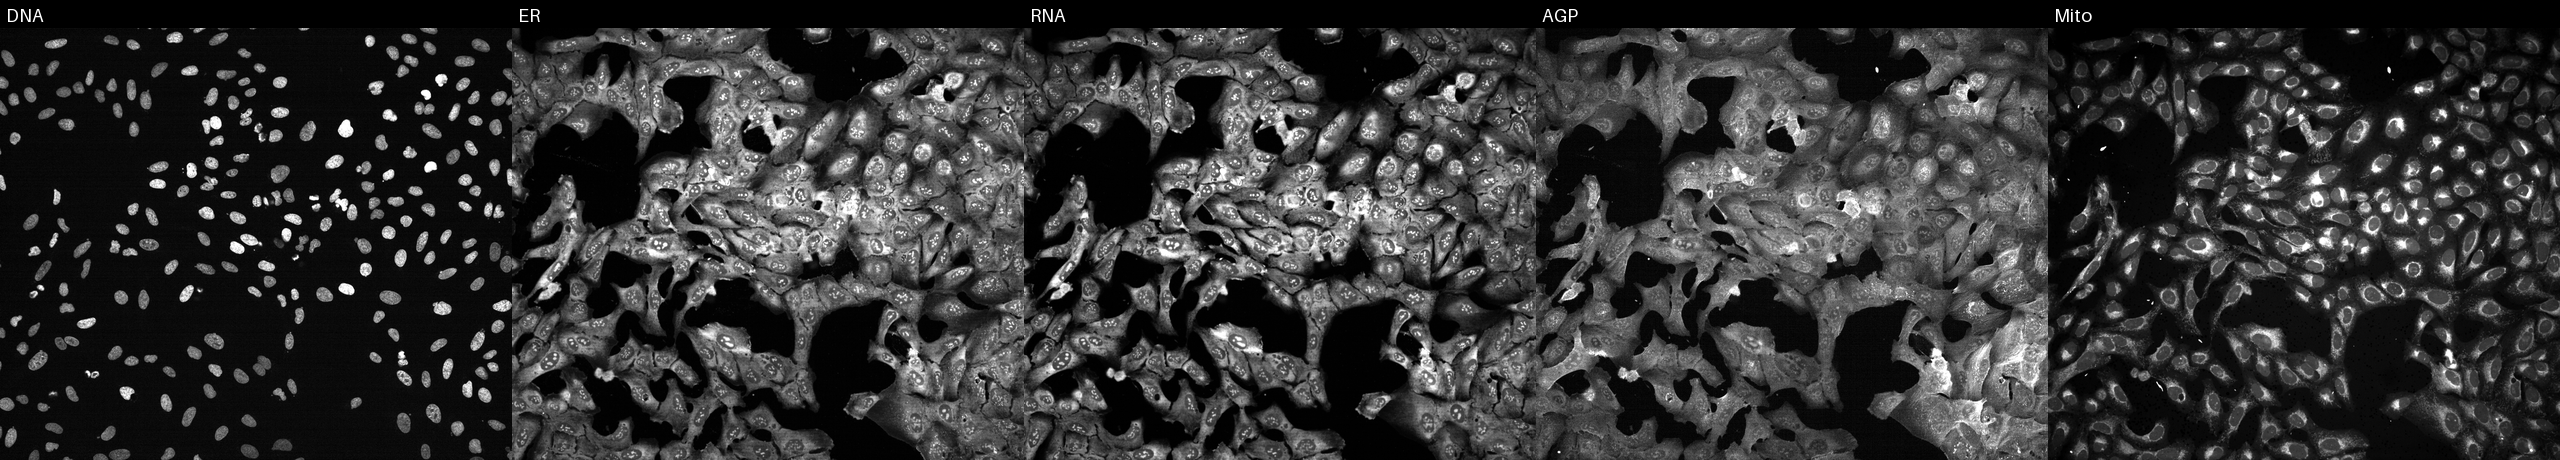
JUMP Cell Painting — CRISPR plate. U2OS cells with SMUG1 knocked out by CRISPR. Panels show, left to right, DNA (nuclei); ER (endoplasmic reticulum); RNA (nucleoli and cytoplasmic RNA); AGP (actin cytoskeleton, Golgi, and plasma membrane); Mito (mitochondria).